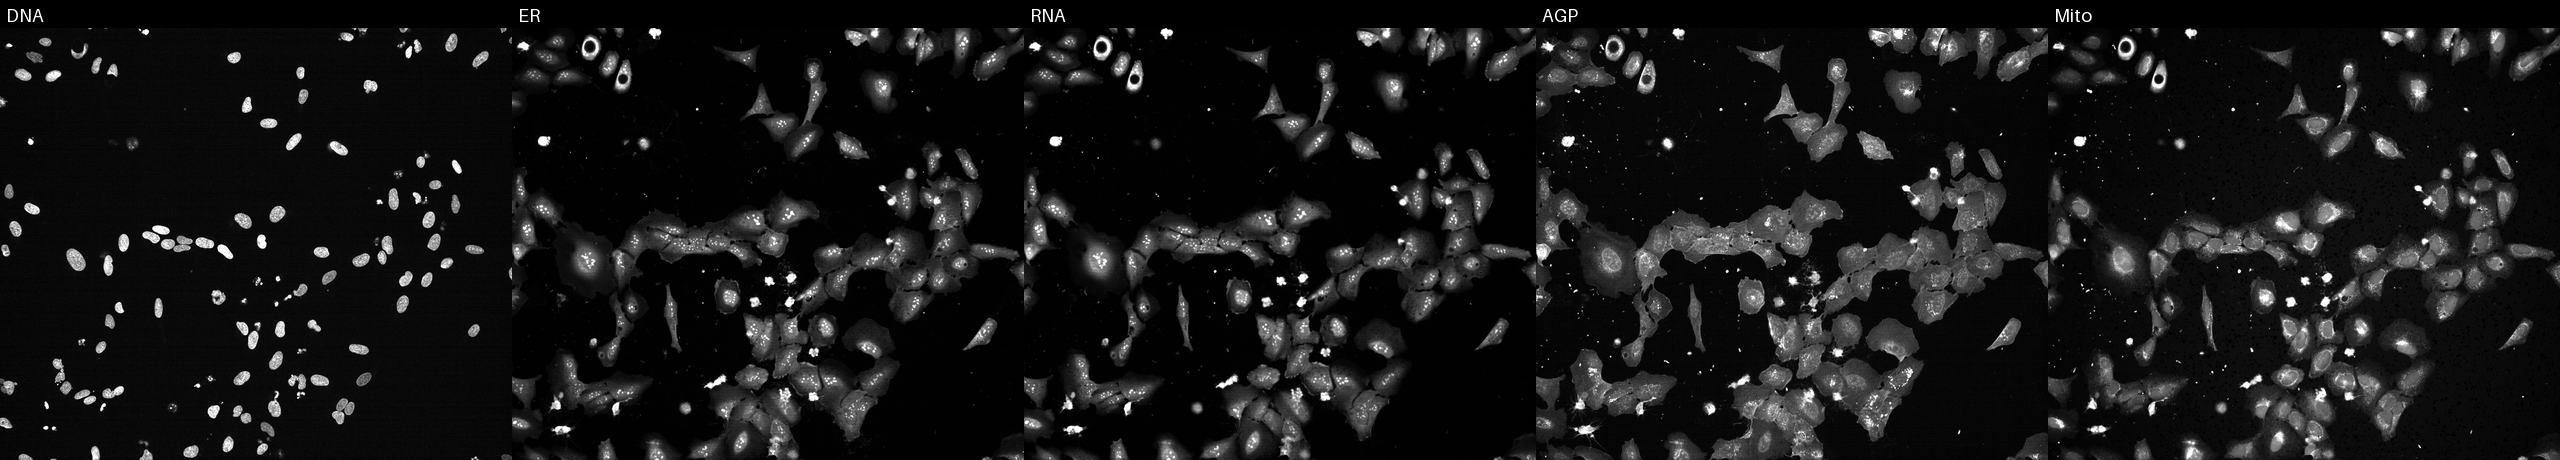
Channels (left→right): Hoechst 33342, concanavalin A, SYTO 14, phalloidin and WGA, MitoTracker. U2OS osteosarcoma cells exposed to the positive-control compound TC-S-7004. Cell Painting assay, JUMP-CP dataset. Source 13, plate CP-CC9-R1-01, well H01.